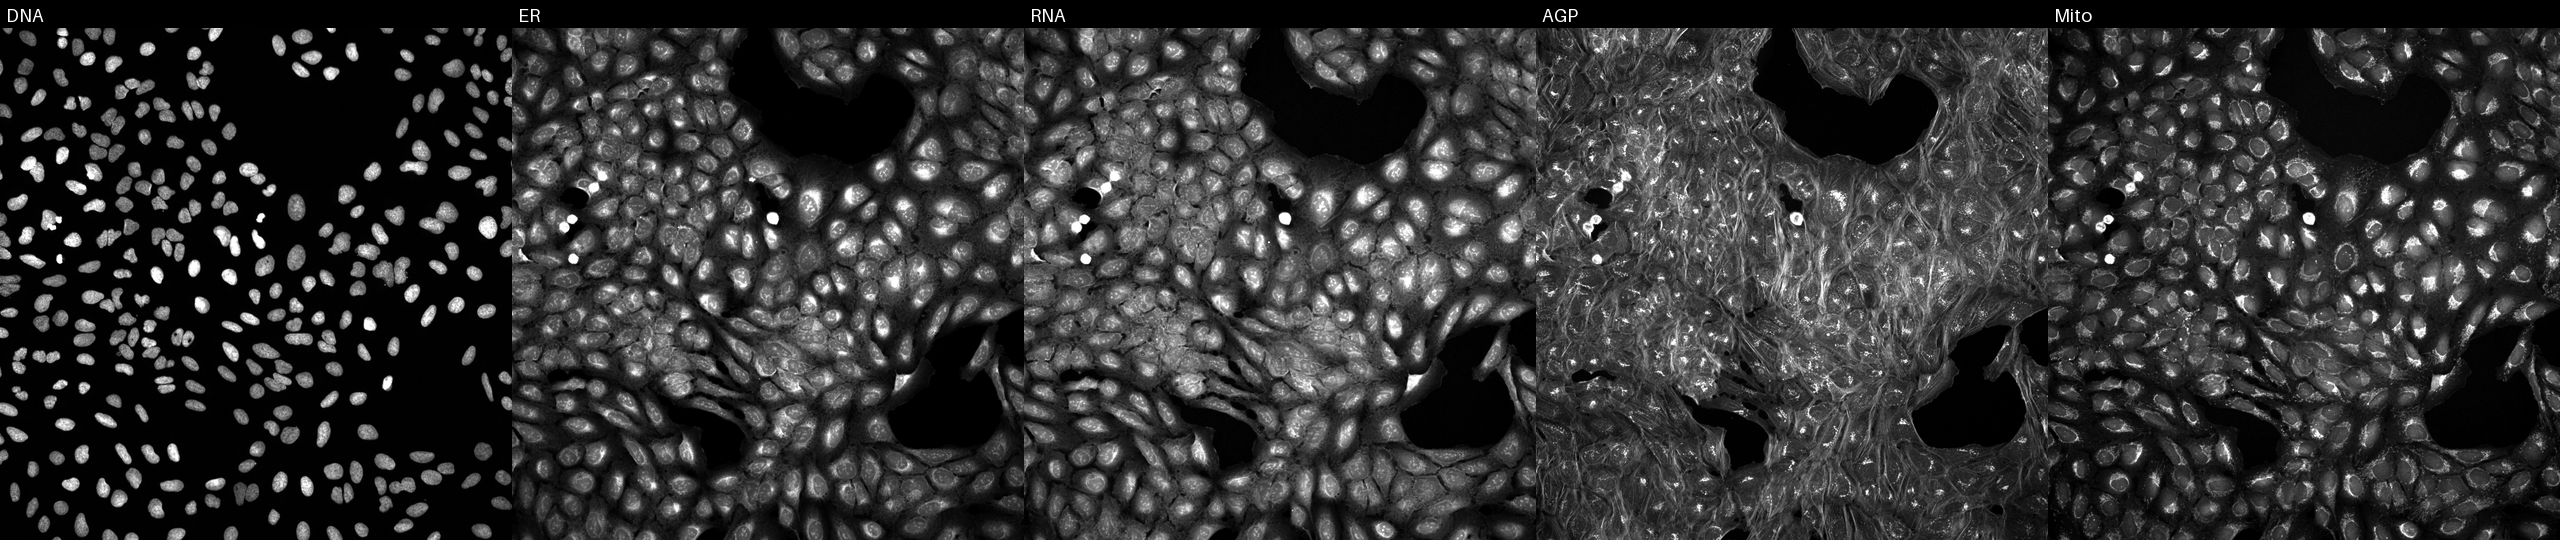
U2OS cells, Cell Painting assay, exposed to a small-molecule compound. Channels (left→right): DNA (nuclei); ER (endoplasmic reticulum); RNA (nucleoli and cytoplasmic RNA); AGP (actin cytoskeleton, Golgi, and plasma membrane); Mito (mitochondria). Each panel is percentile-stretched 16-bit fluorescence. Source 5, plate ACPJUM012, well F17.